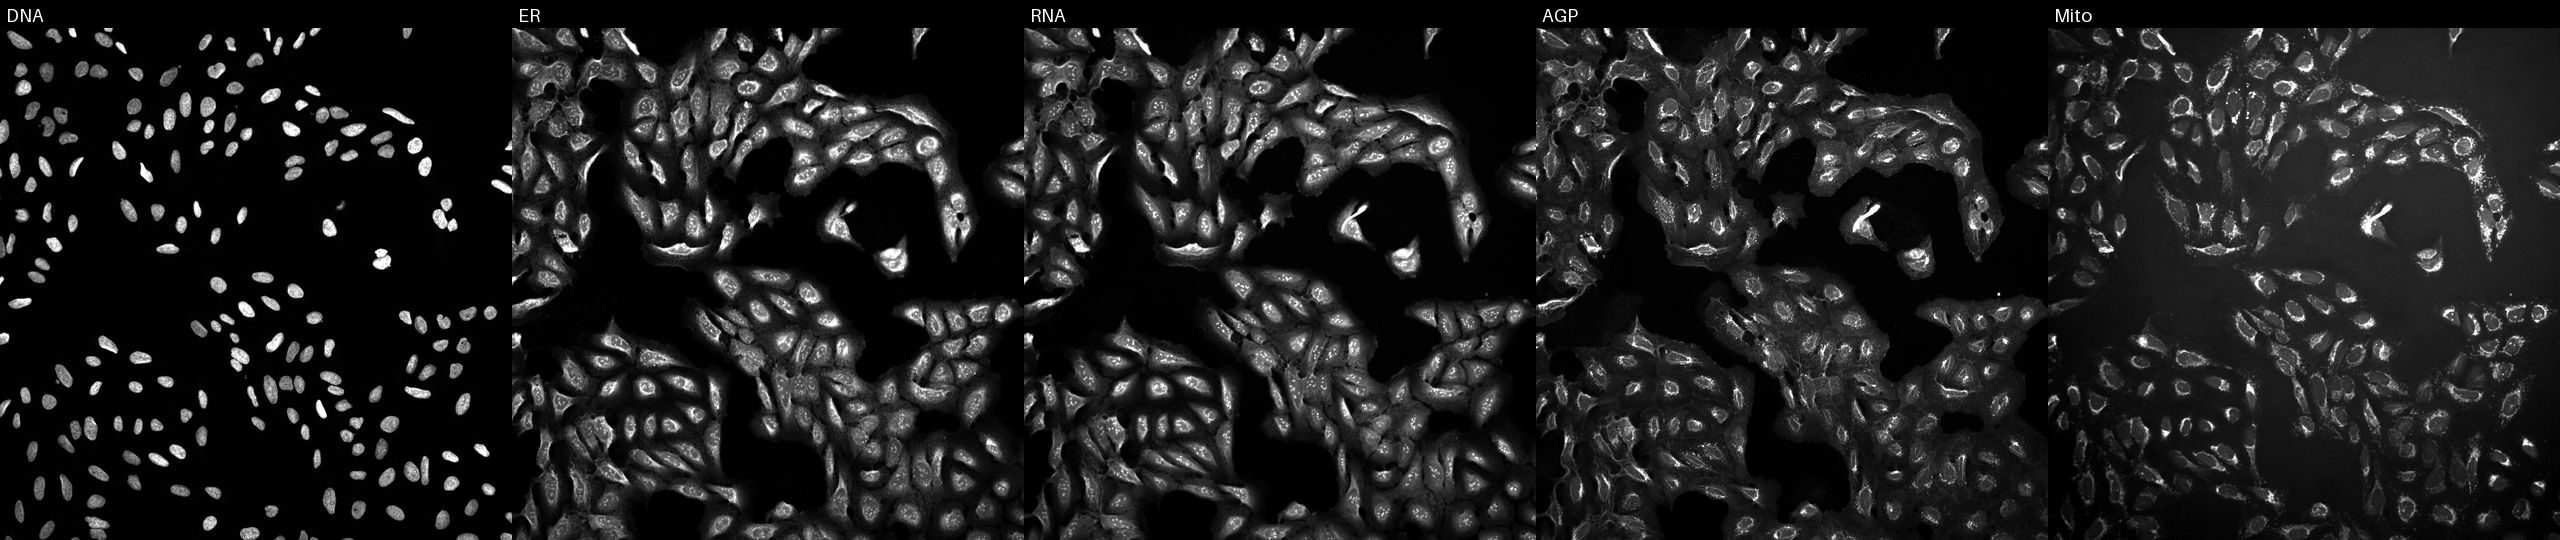
U2OS cells, Cell Painting assay, perturbed with a small-molecule compound (InChIKey LQERMDXPGNOJCT-UHFFFAOYSA-N) (JUMP id JCP2022_051043). Panels show, left to right, Hoechst 33342, concanavalin A, SYTO 14, phalloidin and WGA, MitoTracker. Each panel is percentile-stretched 16-bit fluorescence.